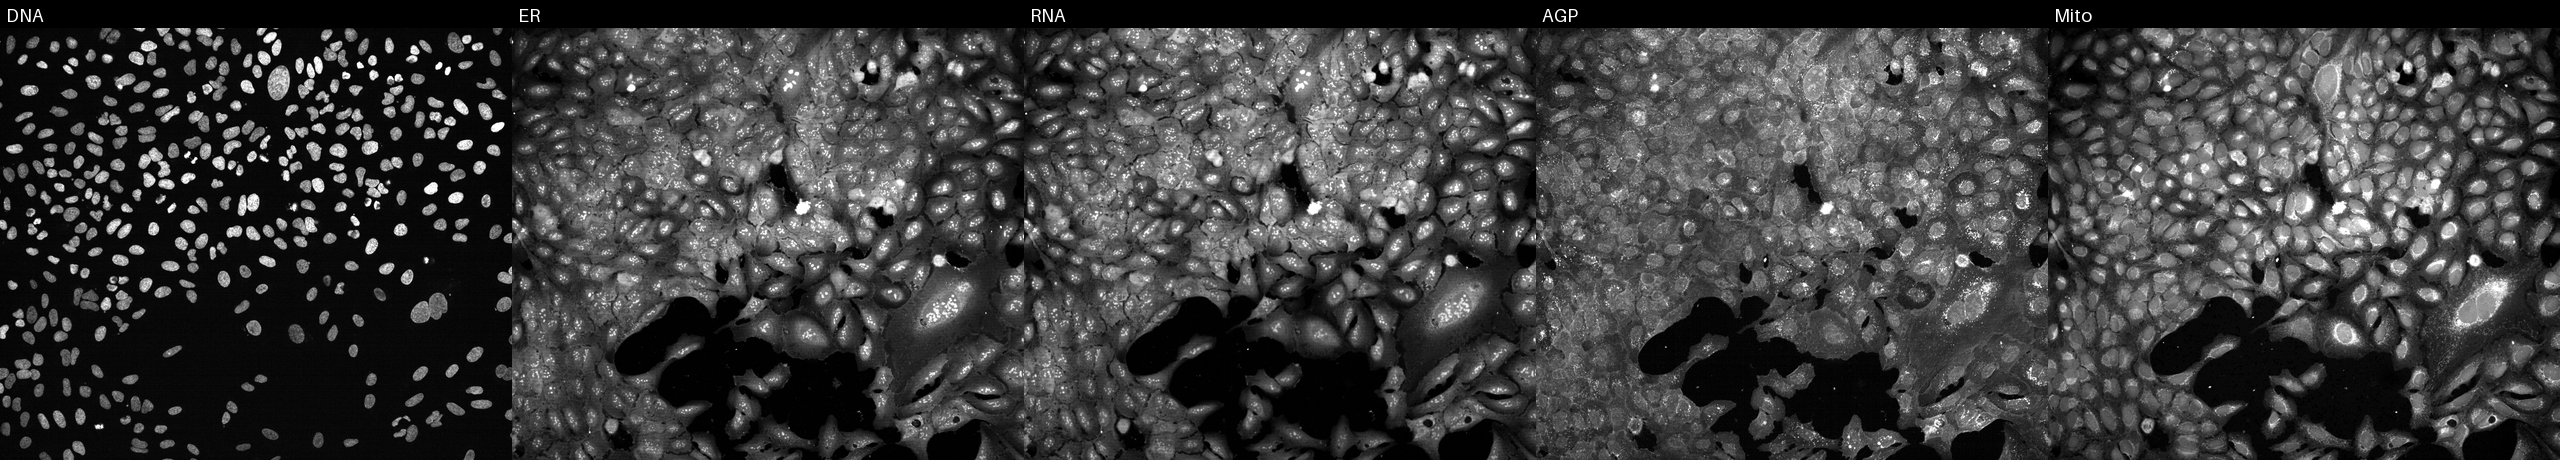
JUMP Cell Painting — CRISPR plate. U2OS cells following CRISPR knockout of MYO1E. The five panels, left to right, show Hoechst 33342, concanavalin A, SYTO 14, phalloidin and WGA, MitoTracker. Source 13, plate CP-CC9-R1-01, well H07.